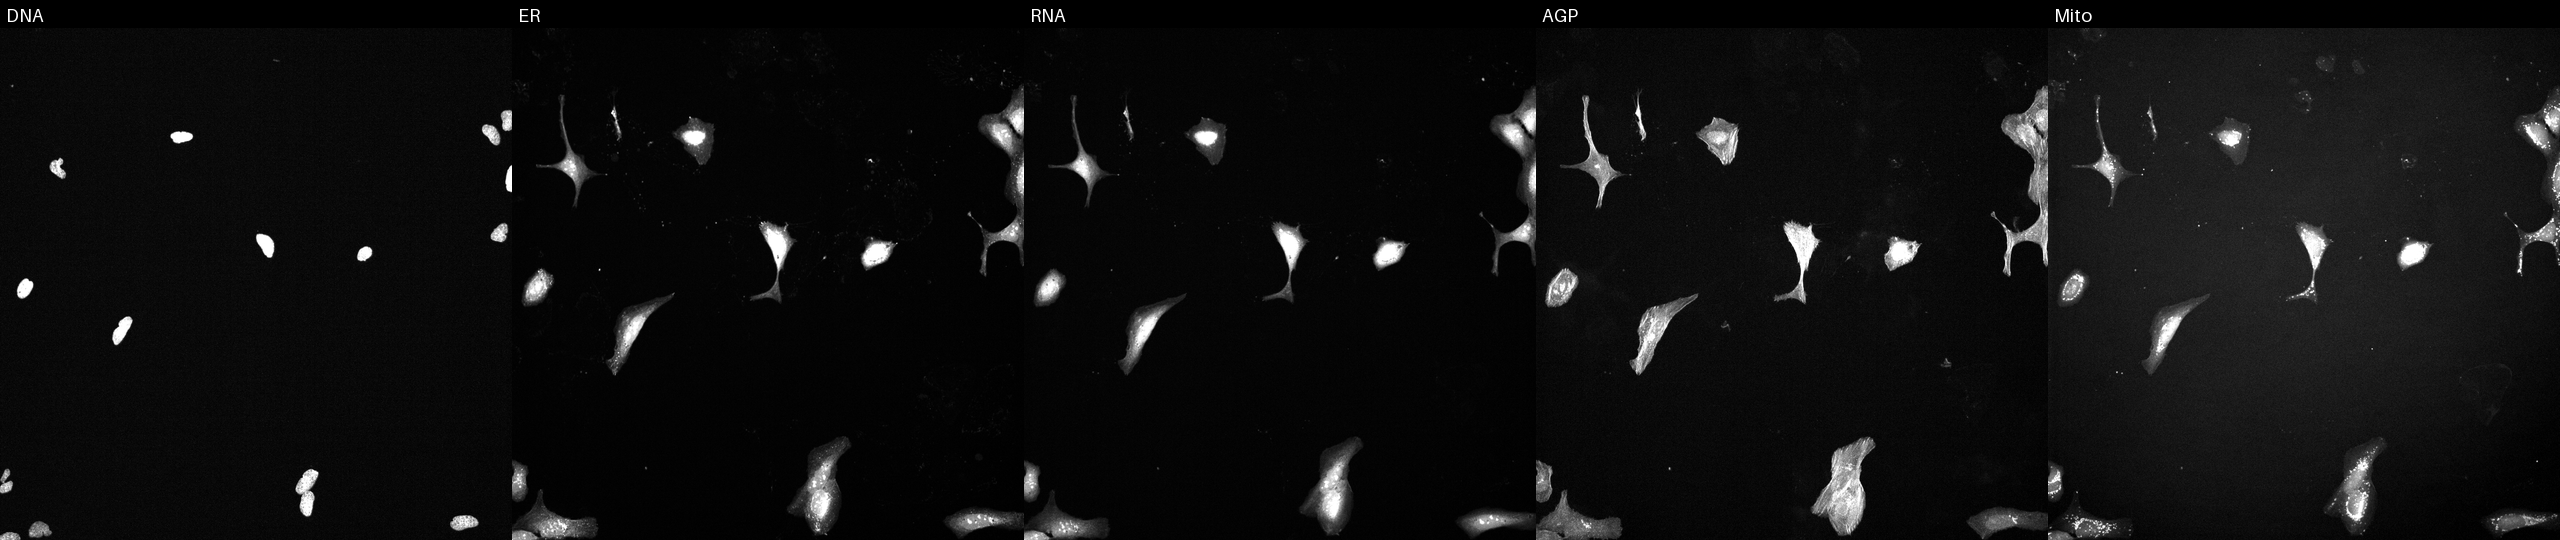
High-content fluorescence microscopy (Cell Painting). Cell line: U2OS. Perturbation: perturbed with a small-molecule compound (InChIKey HYFHYPWGAURHIV-UHFFFAOYSA-N). Channels (left→right): DNA (nuclei); ER (endoplasmic reticulum); RNA (nucleoli and cytoplasmic RNA); AGP (actin cytoskeleton, Golgi, and plasma membrane); Mito (mitochondria).